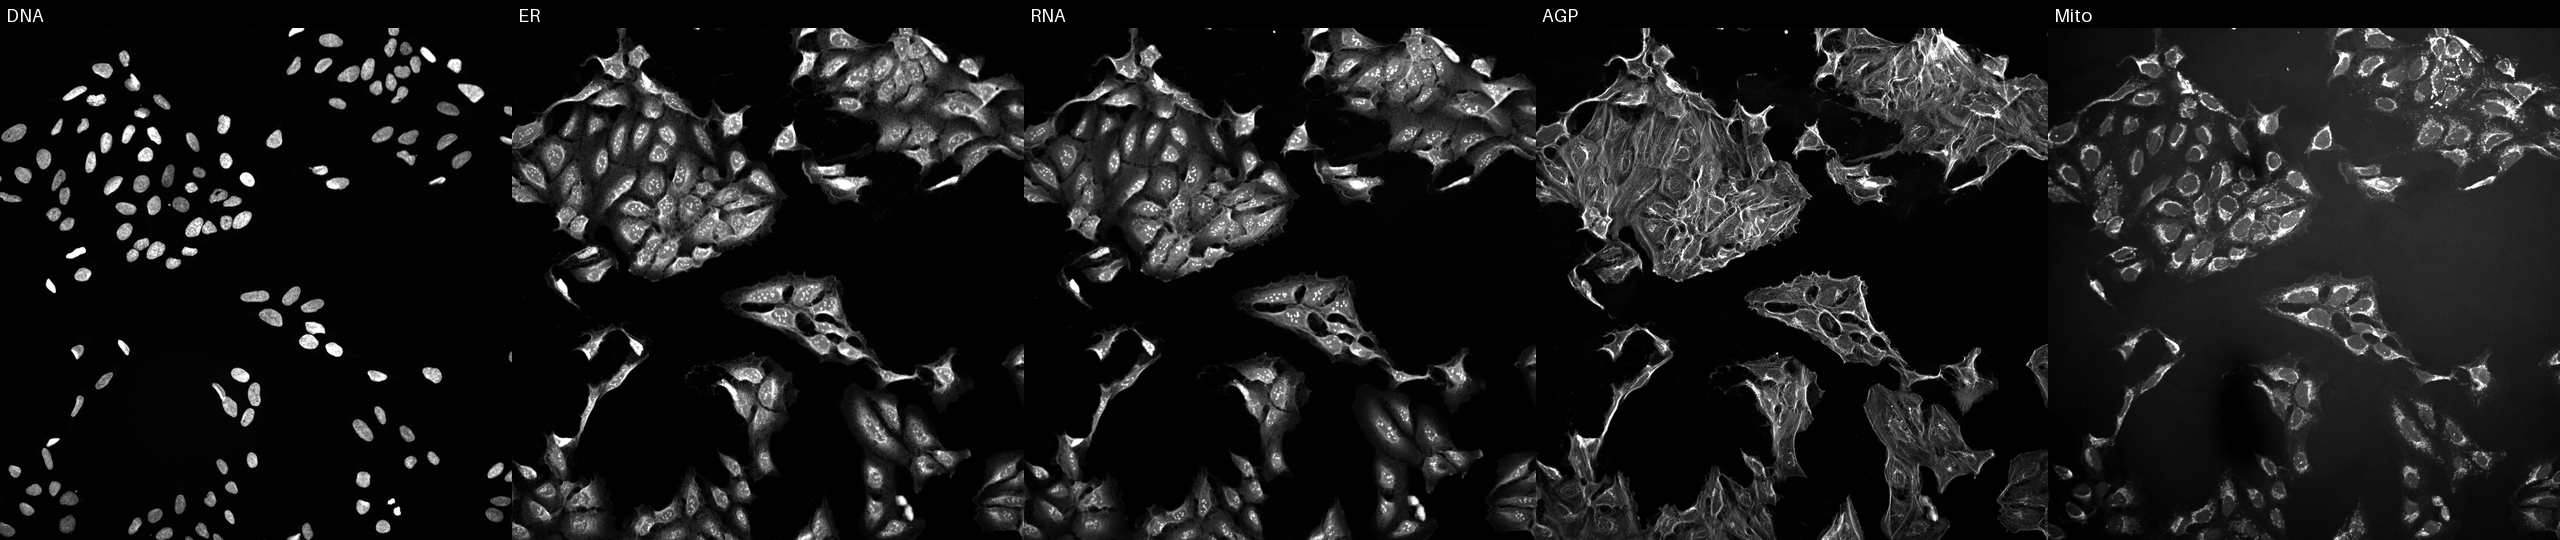
From left to right: DNA (nuclei); ER (endoplasmic reticulum); RNA (nucleoli and cytoplasmic RNA); AGP (actin cytoskeleton, Golgi, and plasma membrane); Mito (mitochondria). U2OS osteosarcoma cells perturbed with a small-molecule compound. Cell Painting assay, JUMP-CP dataset. Source 10, plate Dest210726-160150, well K11.